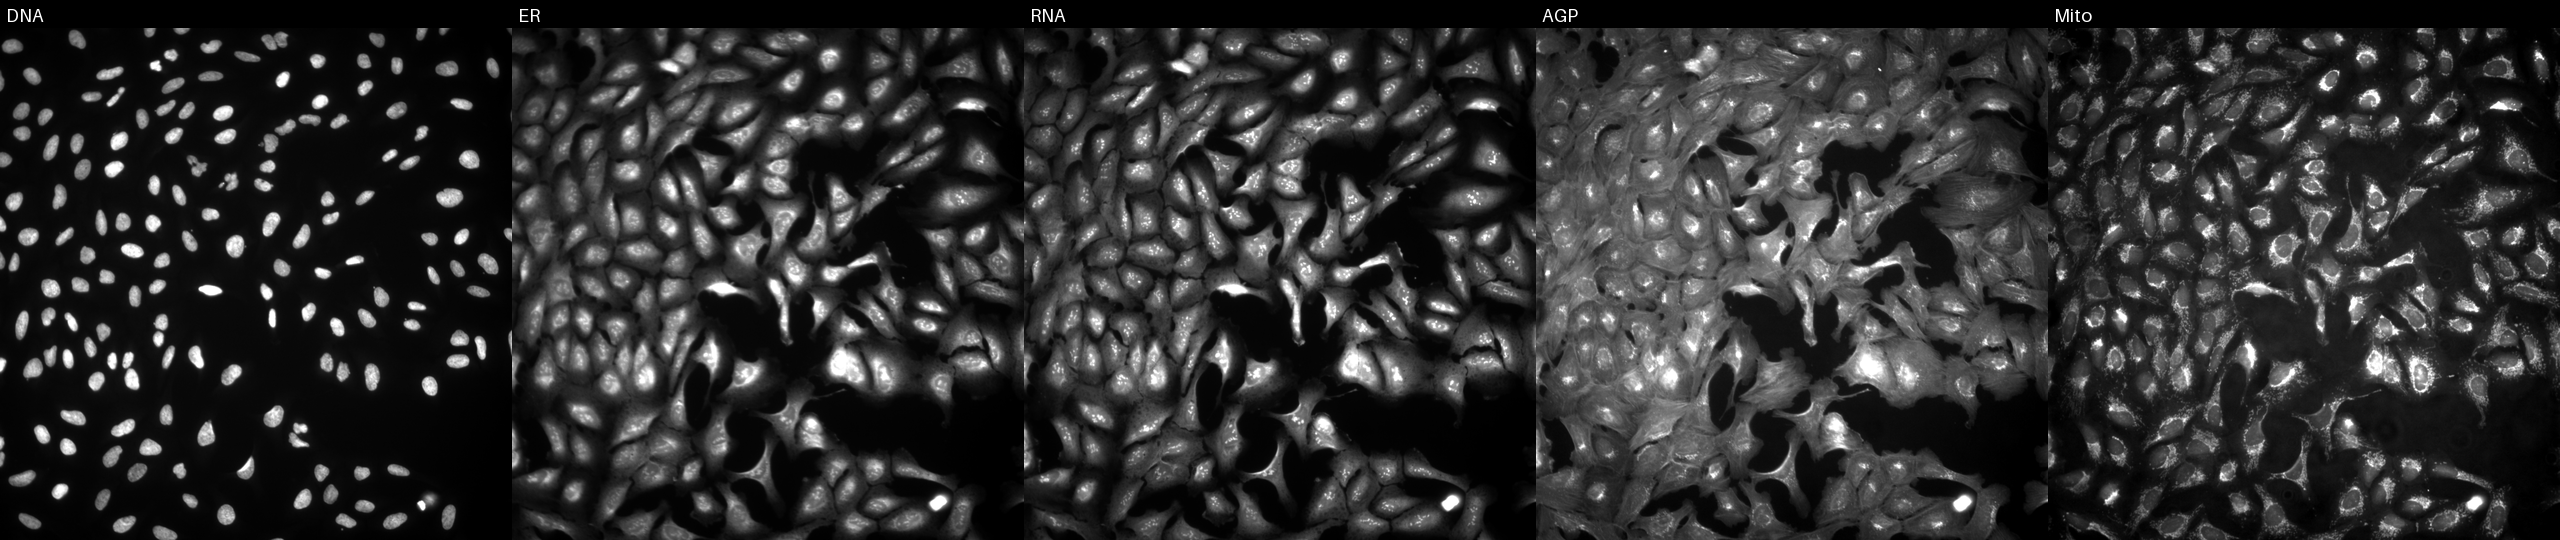
Five-channel Cell Painting image of U2OS cells overexpressing TWISTNB via ORF transduction (JUMP id JCP2022_904923). Channels (left→right): DNA, ER, RNA, AGP, and Mito.